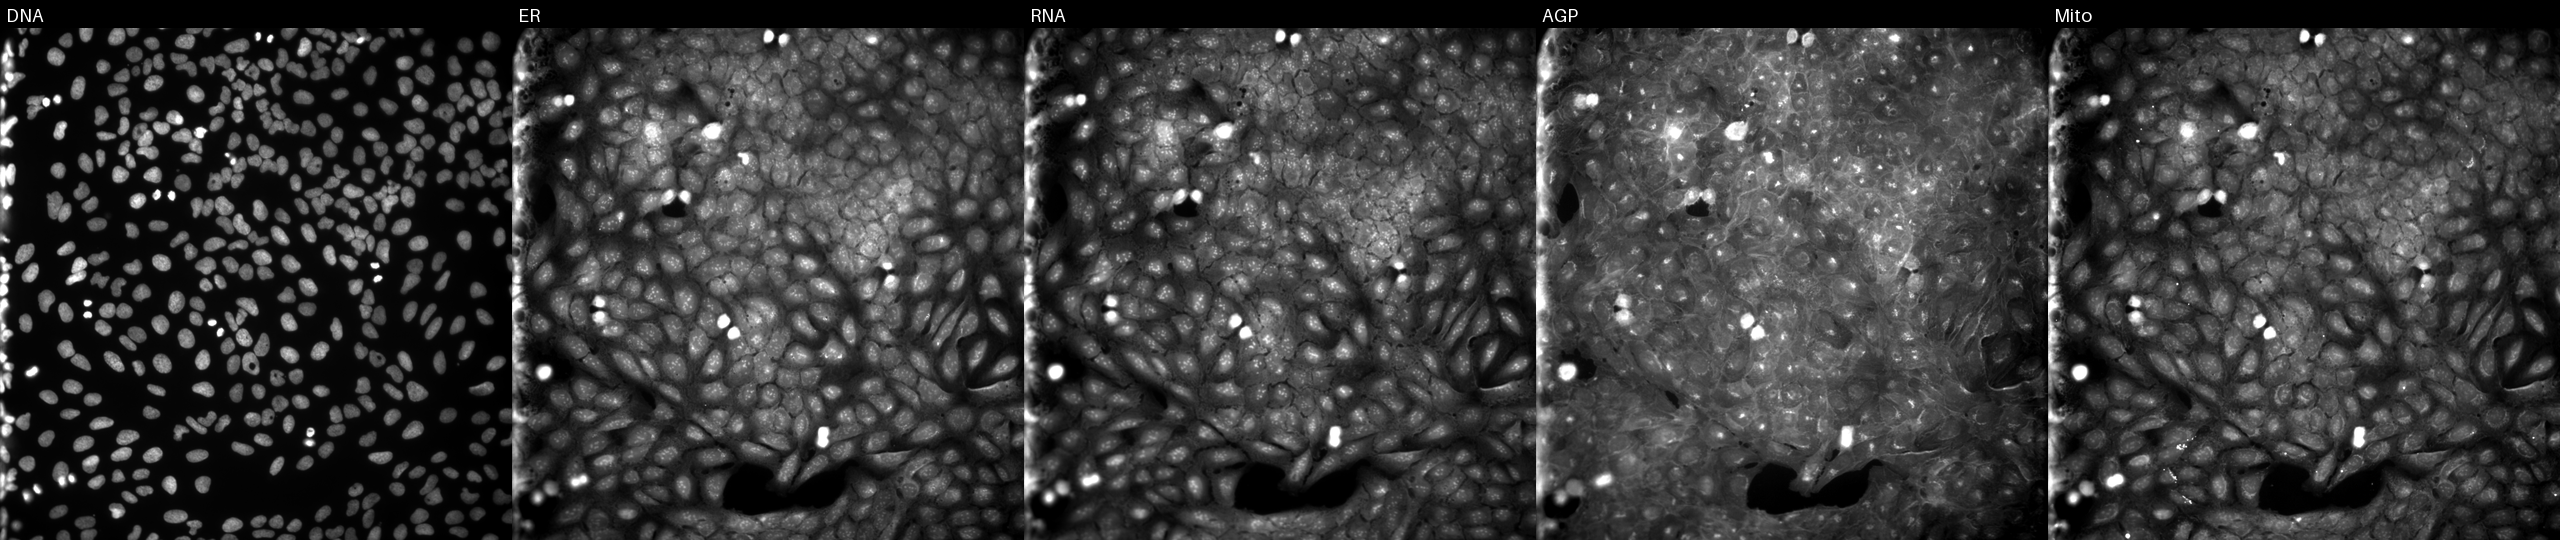
Five-channel Cell Painting image of U2OS cells exposed to a small-molecule compound (InChIKey DXTXBZSXPGRDKJ-UHFFFAOYSA-N) (JUMP id JCP2022_018861). The five panels, left to right, show DNA (nuclei); ER (endoplasmic reticulum); RNA (nucleoli and cytoplasmic RNA); AGP (actin cytoskeleton, Golgi, and plasma membrane); Mito (mitochondria).